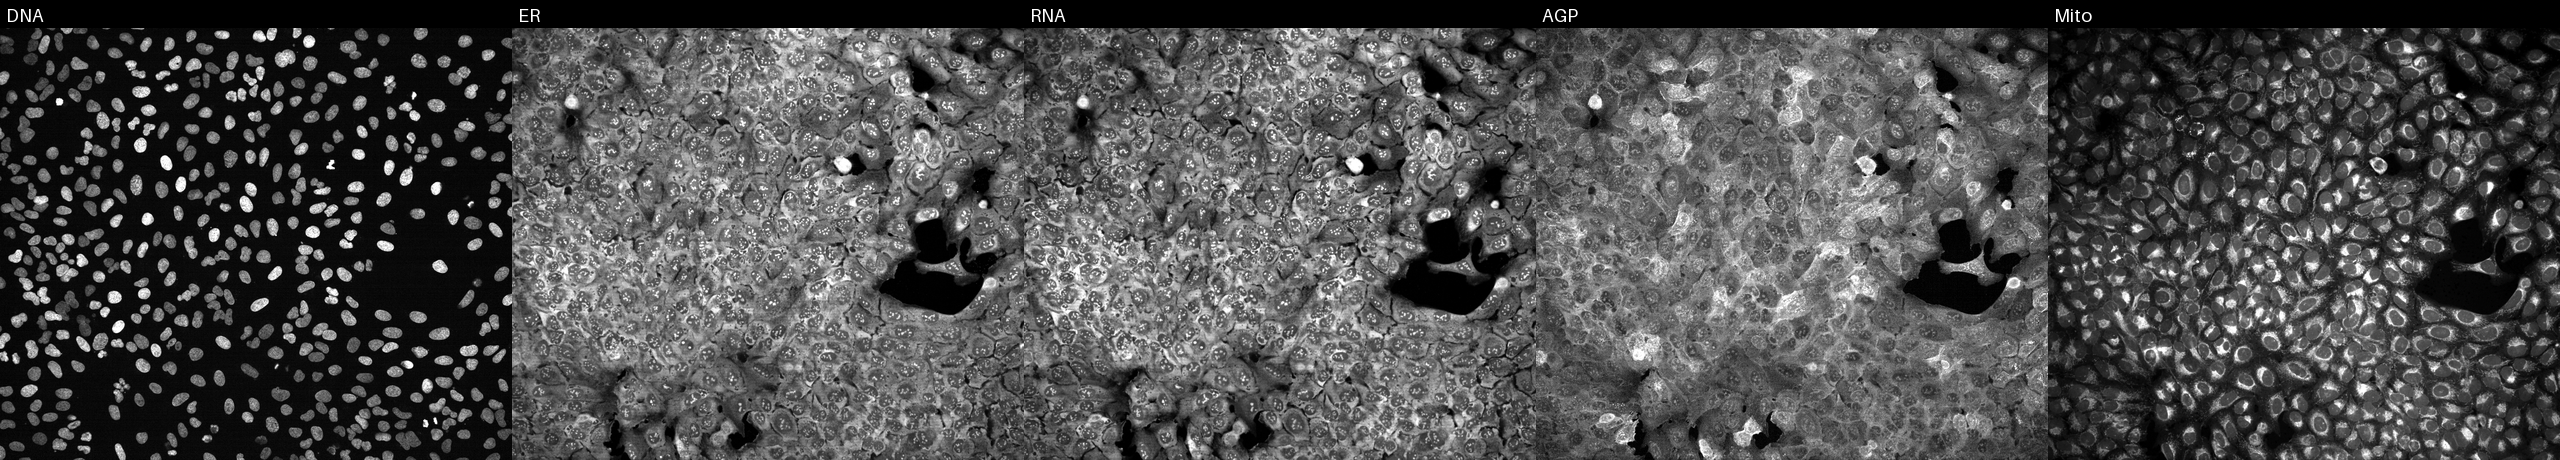
From left to right: Hoechst 33342, concanavalin A, SYTO 14, phalloidin and WGA, MitoTracker. U2OS osteosarcoma cells CRISPR-edited to disrupt UQCR11. Cell Painting assay, JUMP-CP dataset.